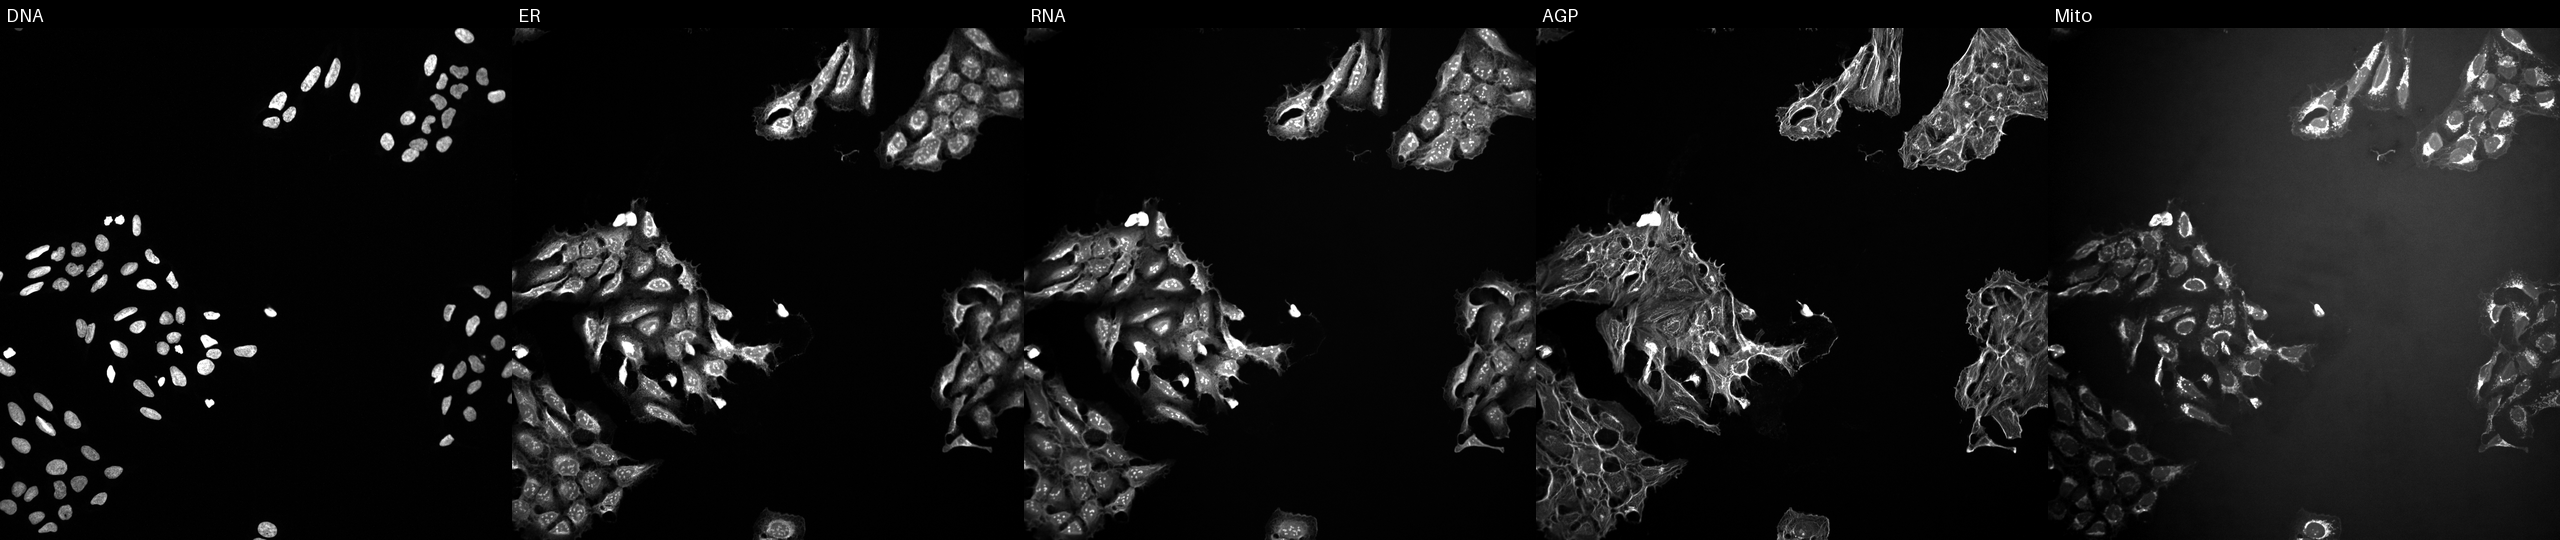
This image strip shows the five Cell Painting channels for a single field of U2OS cells exposed to a small-molecule compound [SMILES: NS(=O)(=O)c1cccc2c1c([N+](=O)[O-])cc1[nH]c(=O)c(=O)[nH]c12] (JUMP id JCP2022_090884). Panels show, left to right, Hoechst 33342, concanavalin A, SYTO 14, phalloidin and WGA, MitoTracker.